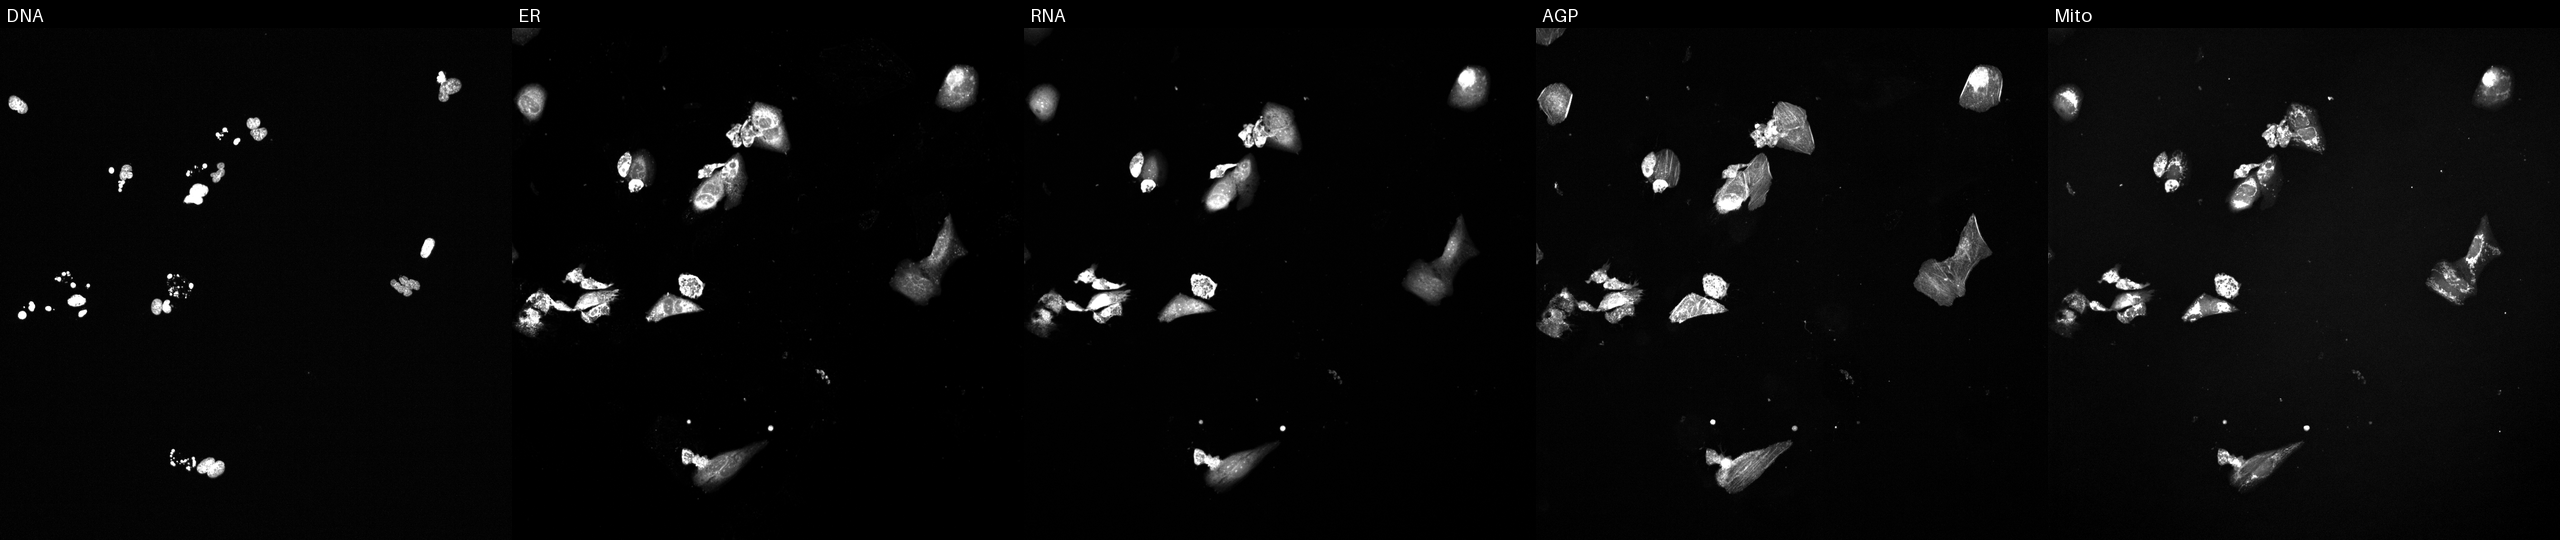
U2OS cells, Cell Painting assay, treated with a small-molecule compound (InChIKey RVAQIUULWULRNW-UHFFFAOYSA-N). Channels (left→right): Hoechst 33342, concanavalin A, SYTO 14, phalloidin and WGA, MitoTracker. Each panel is percentile-stretched 16-bit fluorescence.